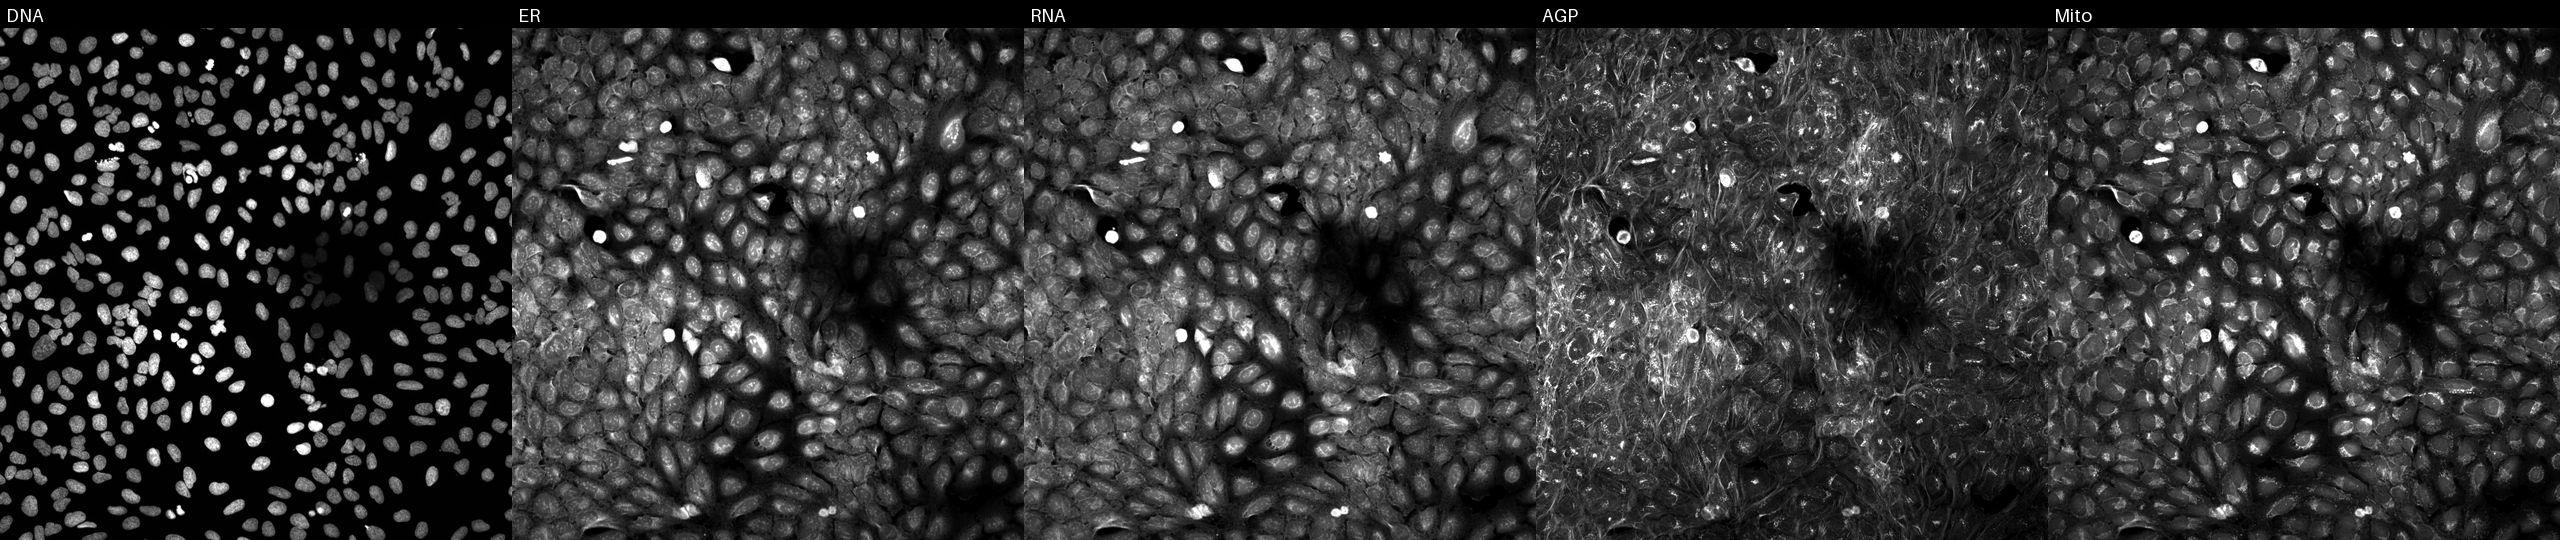
U2OS cells, Cell Painting assay, exposed to a small-molecule compound [SMILES: O=C(CC1Oc2ccccc2NC1=O)Nc1ccc(-c2nnc3n2CCCCC3)cc1]. The five panels, left to right, show Hoechst 33342, concanavalin A, SYTO 14, phalloidin and WGA, MitoTracker. Each panel is percentile-stretched 16-bit fluorescence. Source 5, plate APTJUM105, well L11.